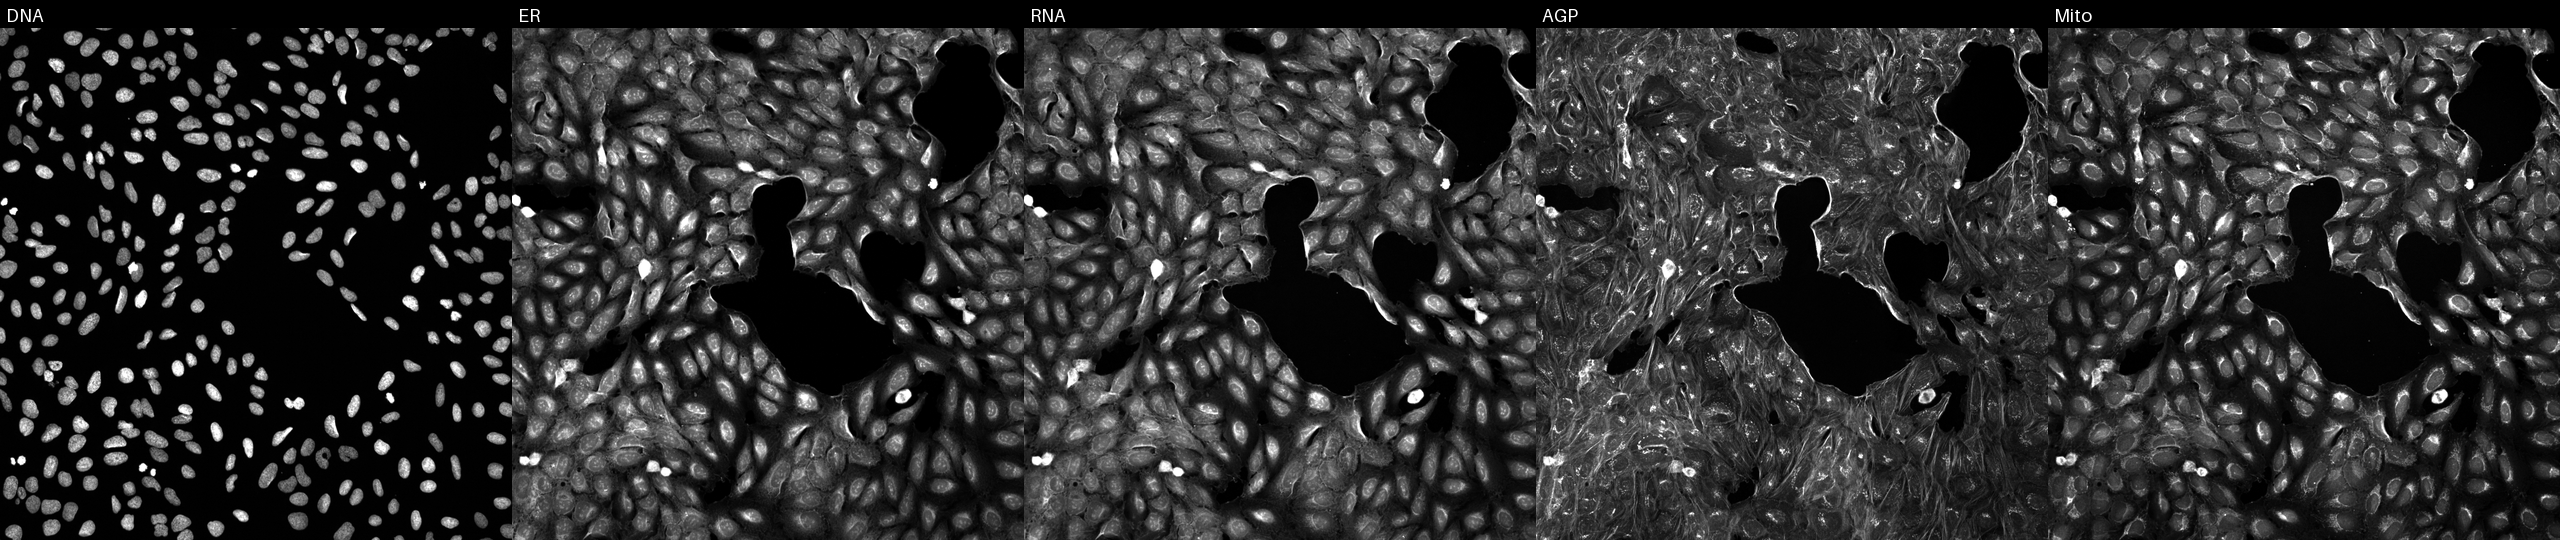
Panels show, left to right, DNA, ER, RNA, AGP, and Mito. U2OS osteosarcoma cells treated with a small-molecule compound (JUMP id JCP2022_086203). Cell Painting assay, JUMP-CP dataset. Source 5, plate APTJUM105, well L10.